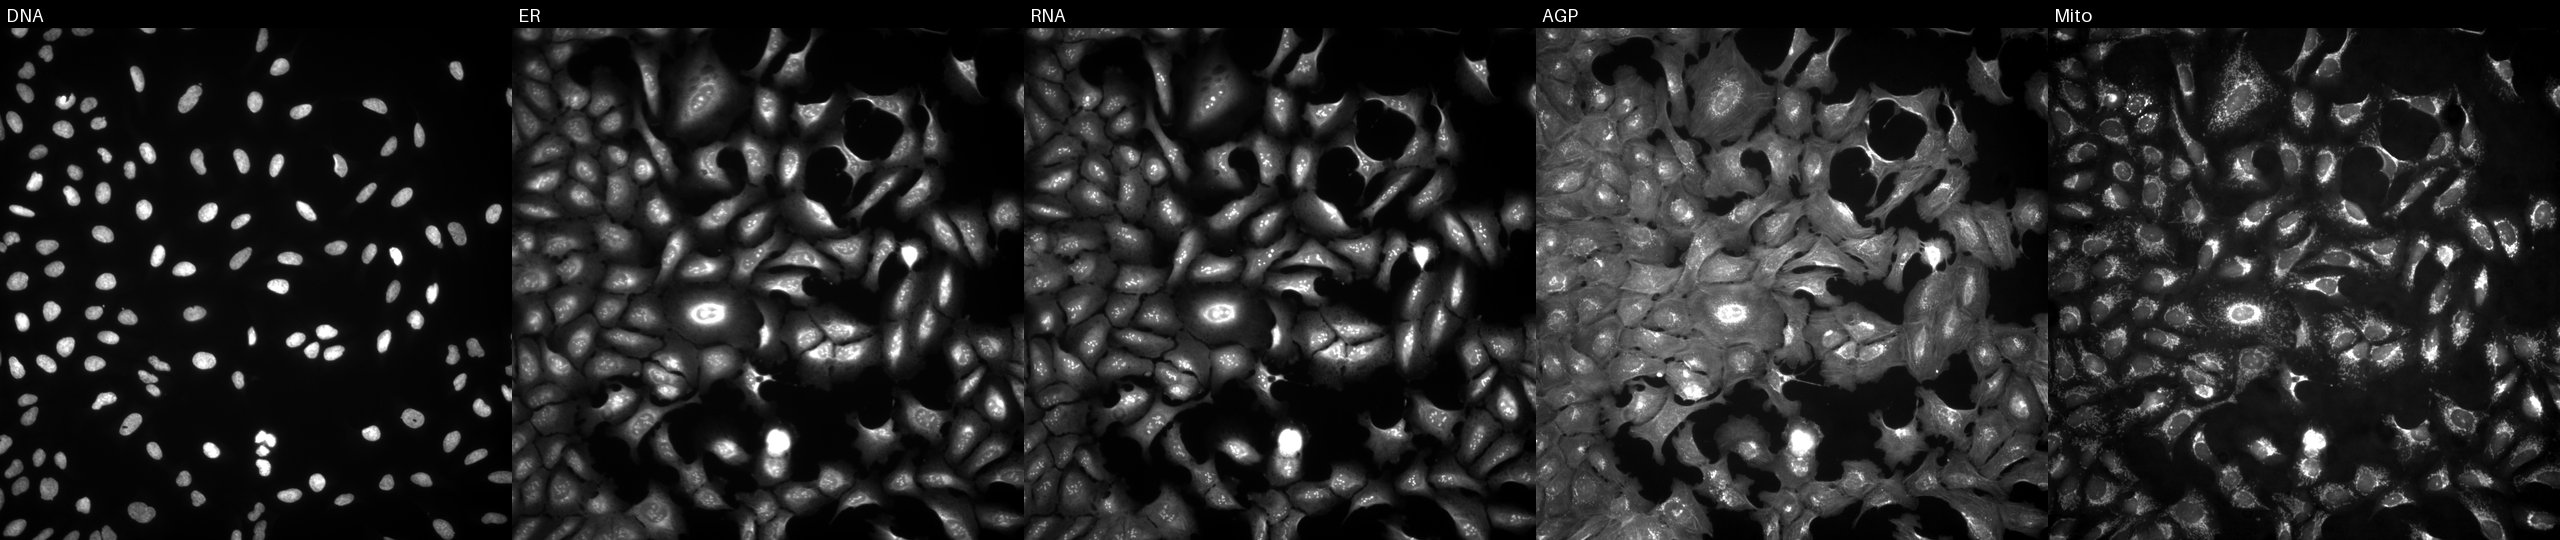
The five panels, left to right, show DNA, ER, RNA, AGP, and Mito. U2OS osteosarcoma cells transduced with an ORF construct for PPM1K (JUMP id JCP2022_909032). Cell Painting assay, JUMP-CP dataset.